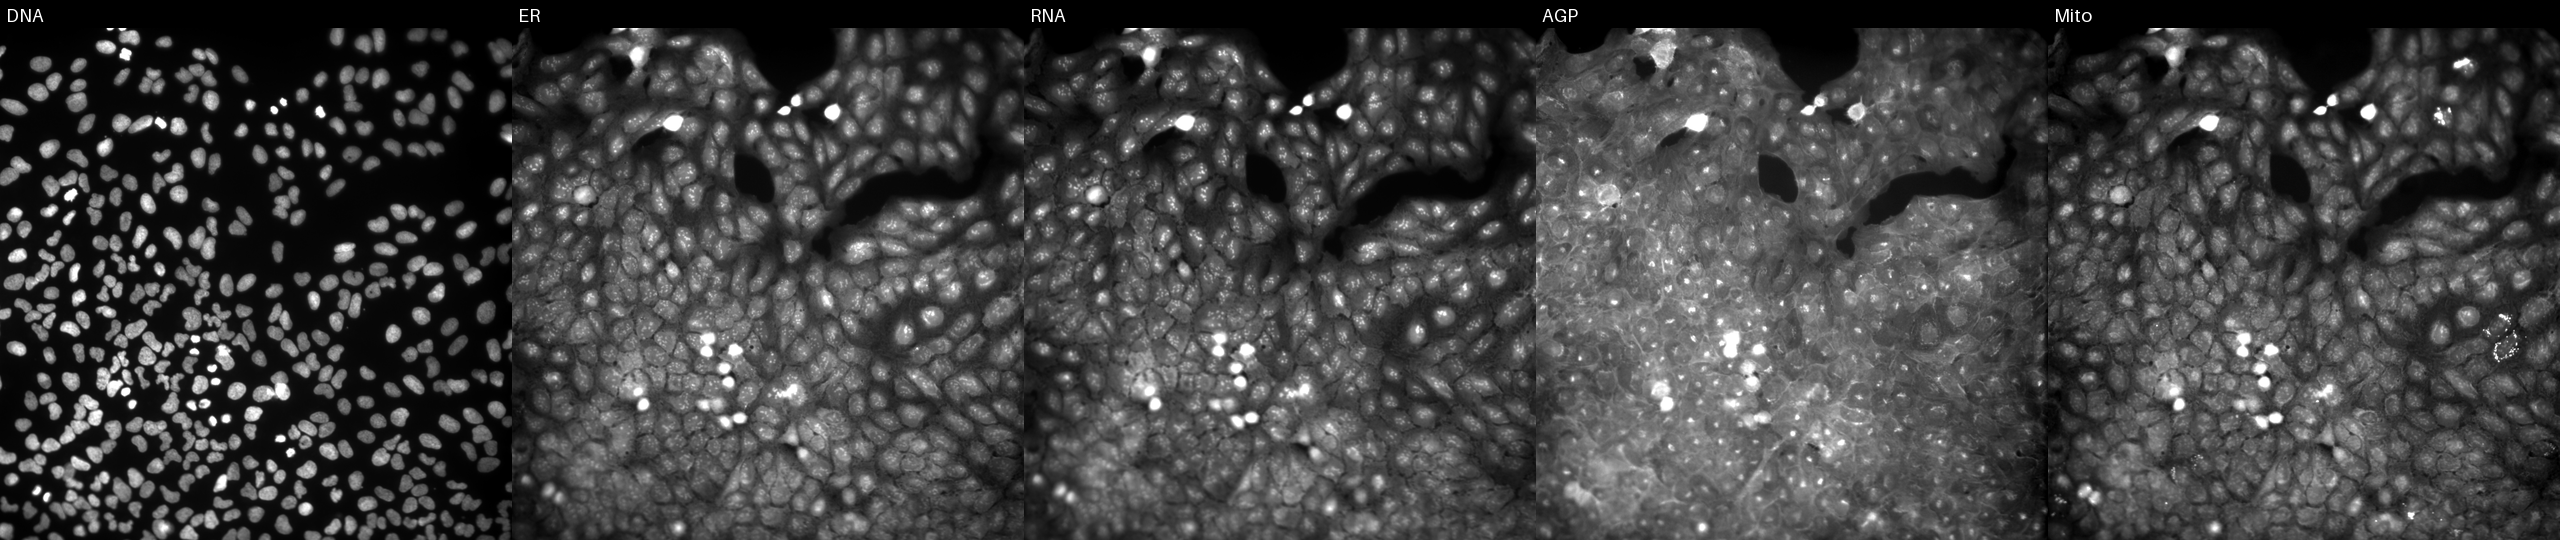
Five-channel Cell Painting image of U2OS cells perturbed with a small-molecule compound (InChIKey WXPFZBIBGKUNCW-UHFFFAOYSA-N) [SMILES: Cc1cc(=NS(=O)(=O)c2ccc(NC(=O)c3ccc(C(C)(C)C)cc3)cc2)[nH]o1]. Channels (left→right): DNA (nuclei); ER (endoplasmic reticulum); RNA (nucleoli and cytoplasmic RNA); AGP (actin cytoskeleton, Golgi, and plasma membrane); Mito (mitochondria).